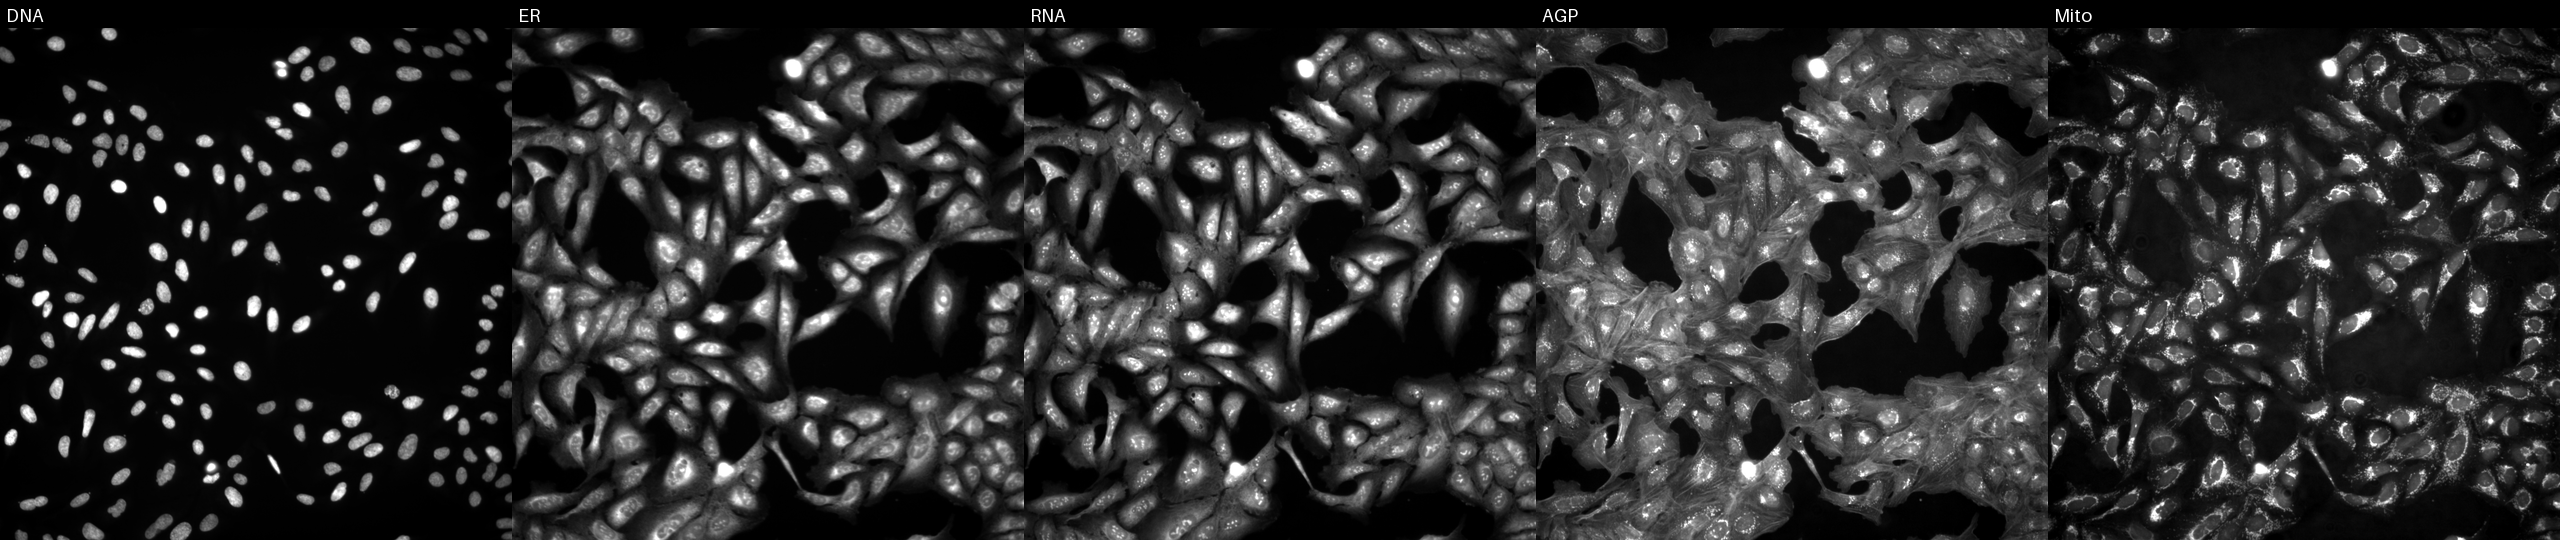
Five-channel Cell Painting image of U2OS cells untreated (empty-well control). Panels show, left to right, DNA (nuclei); ER (endoplasmic reticulum); RNA (nucleoli and cytoplasmic RNA); AGP (actin cytoskeleton, Golgi, and plasma membrane); Mito (mitochondria).